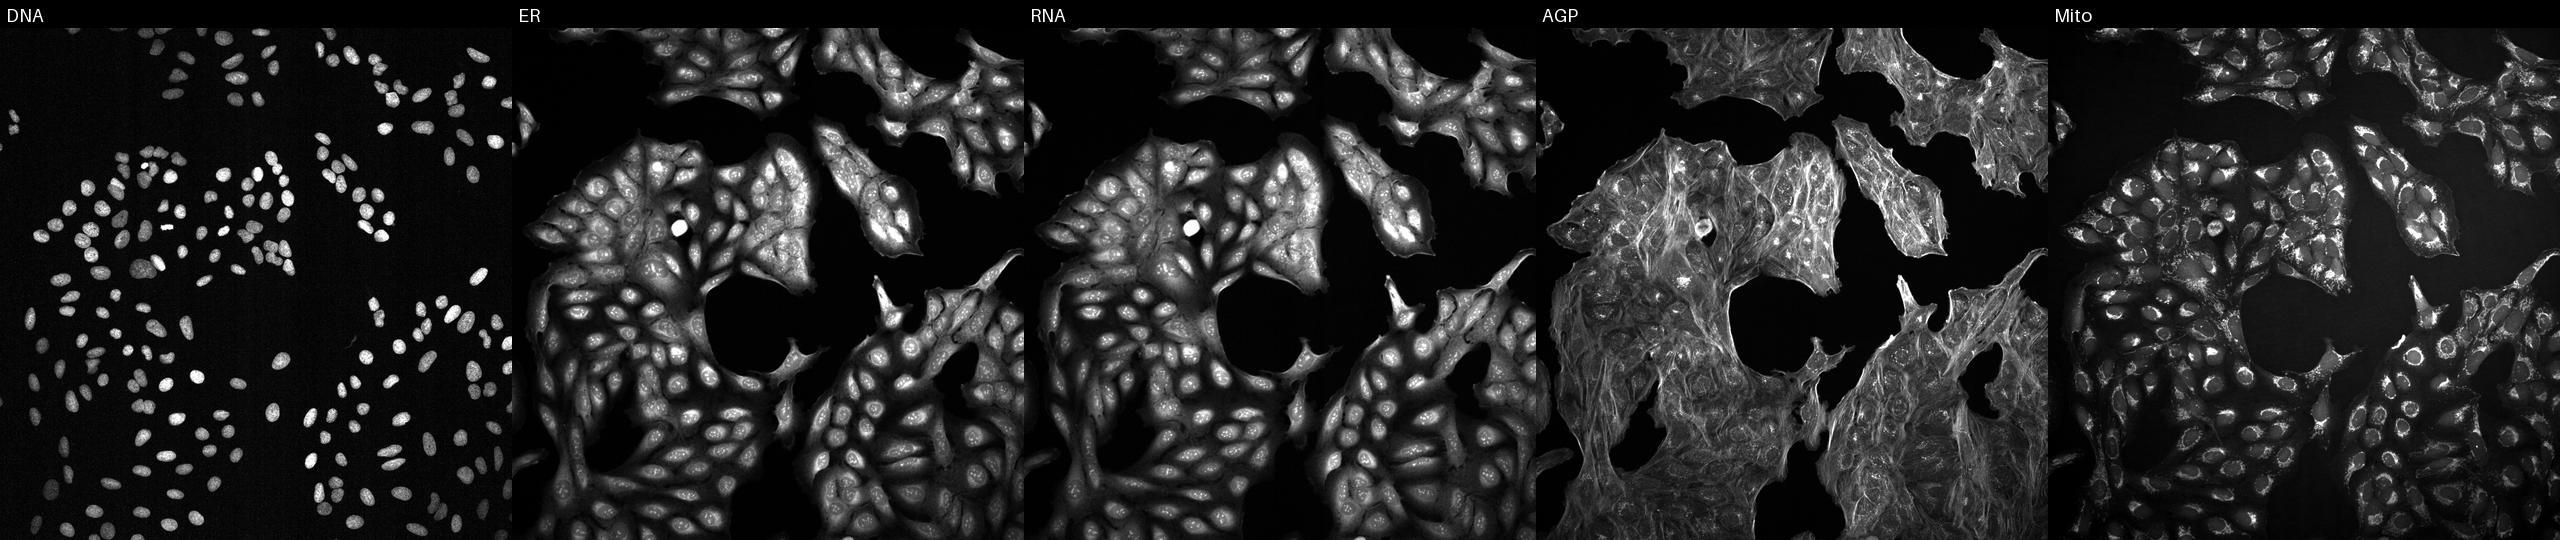
This image strip shows the five Cell Painting channels for a single field of U2OS cells treated with a small-molecule compound (JUMP id JCP2022_071811). From left to right: DNA (nuclei); ER (endoplasmic reticulum); RNA (nucleoli and cytoplasmic RNA); AGP (actin cytoskeleton, Golgi, and plasma membrane); Mito (mitochondria).